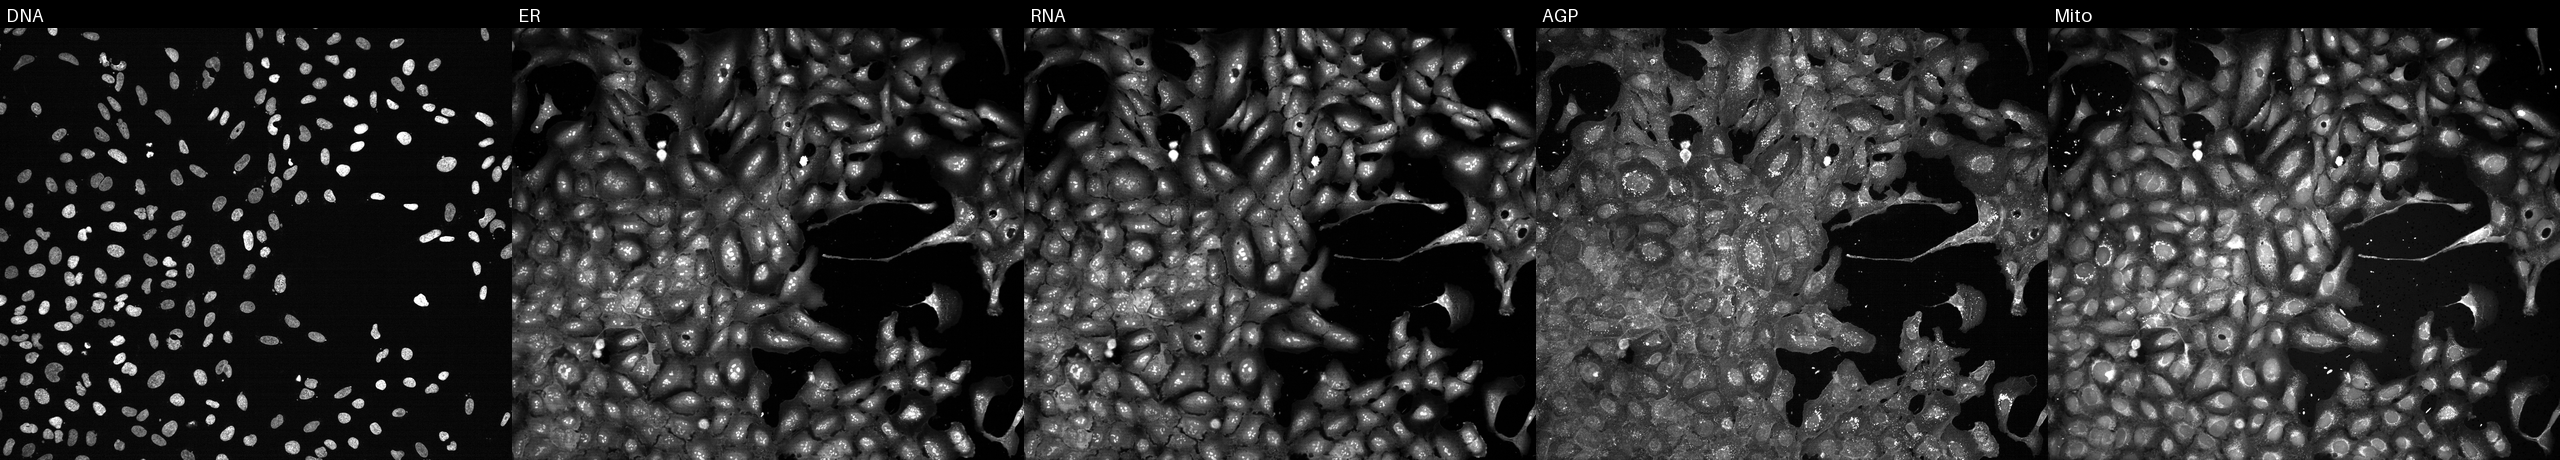
JUMP Cell Painting — CRISPR plate. U2OS cells with DECR1 knocked out by CRISPR (JUMP id JCP2022_801757). Panels show, left to right, DNA, ER, RNA, AGP, and Mito.